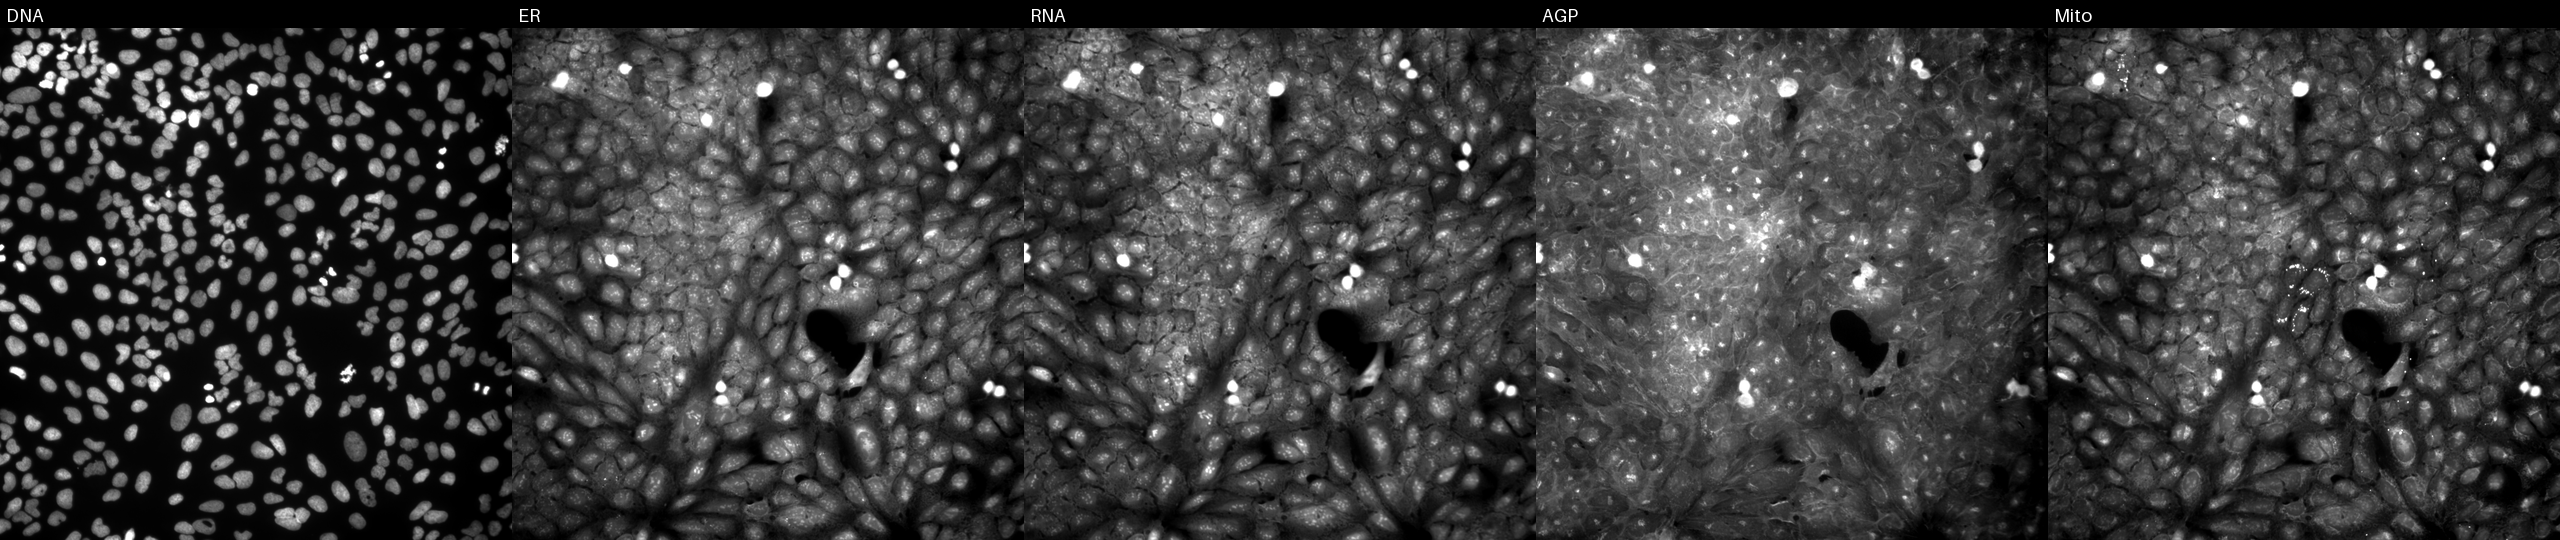
U2OS cells, Cell Painting assay, treated with a small-molecule compound (JUMP id JCP2022_013063). From left to right: DNA (nuclei); ER (endoplasmic reticulum); RNA (nucleoli and cytoplasmic RNA); AGP (actin cytoskeleton, Golgi, and plasma membrane); Mito (mitochondria). Each panel is percentile-stretched 16-bit fluorescence.